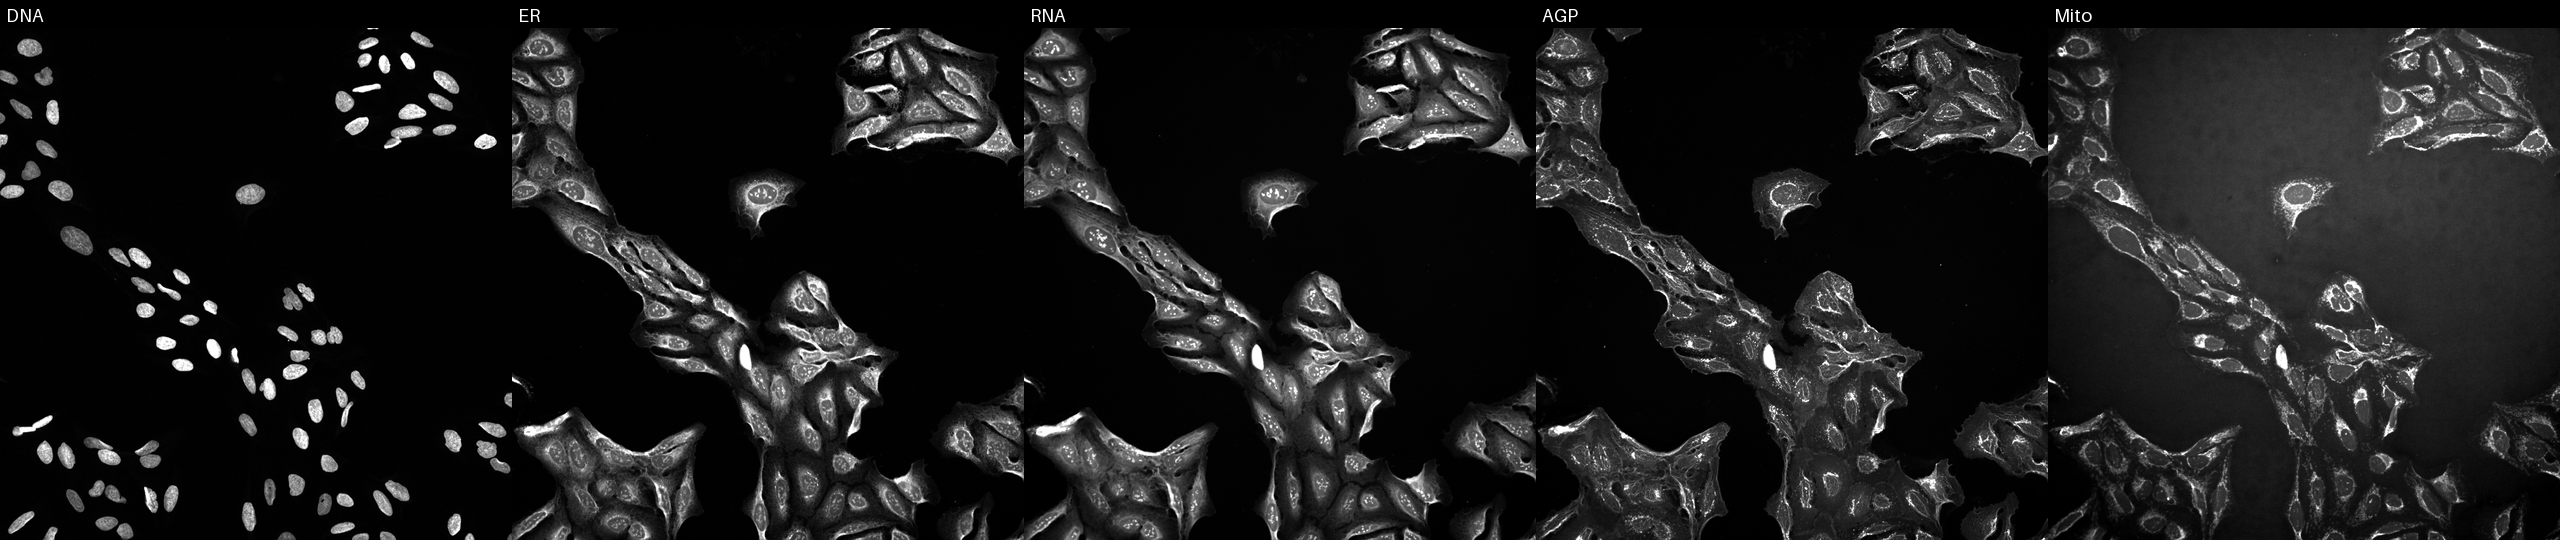
JUMP Cell Painting — TARGET2 plate. U2OS cells perturbed with a small-molecule compound (InChIKey PMXCMJLOPOFPBT-UHFFFAOYSA-N) (JUMP id JCP2022_069668). Channels (left→right): DNA (nuclei); ER (endoplasmic reticulum); RNA (nucleoli and cytoplasmic RNA); AGP (actin cytoskeleton, Golgi, and plasma membrane); Mito (mitochondria). Source 10, plate Dest210803-153958, well M04.